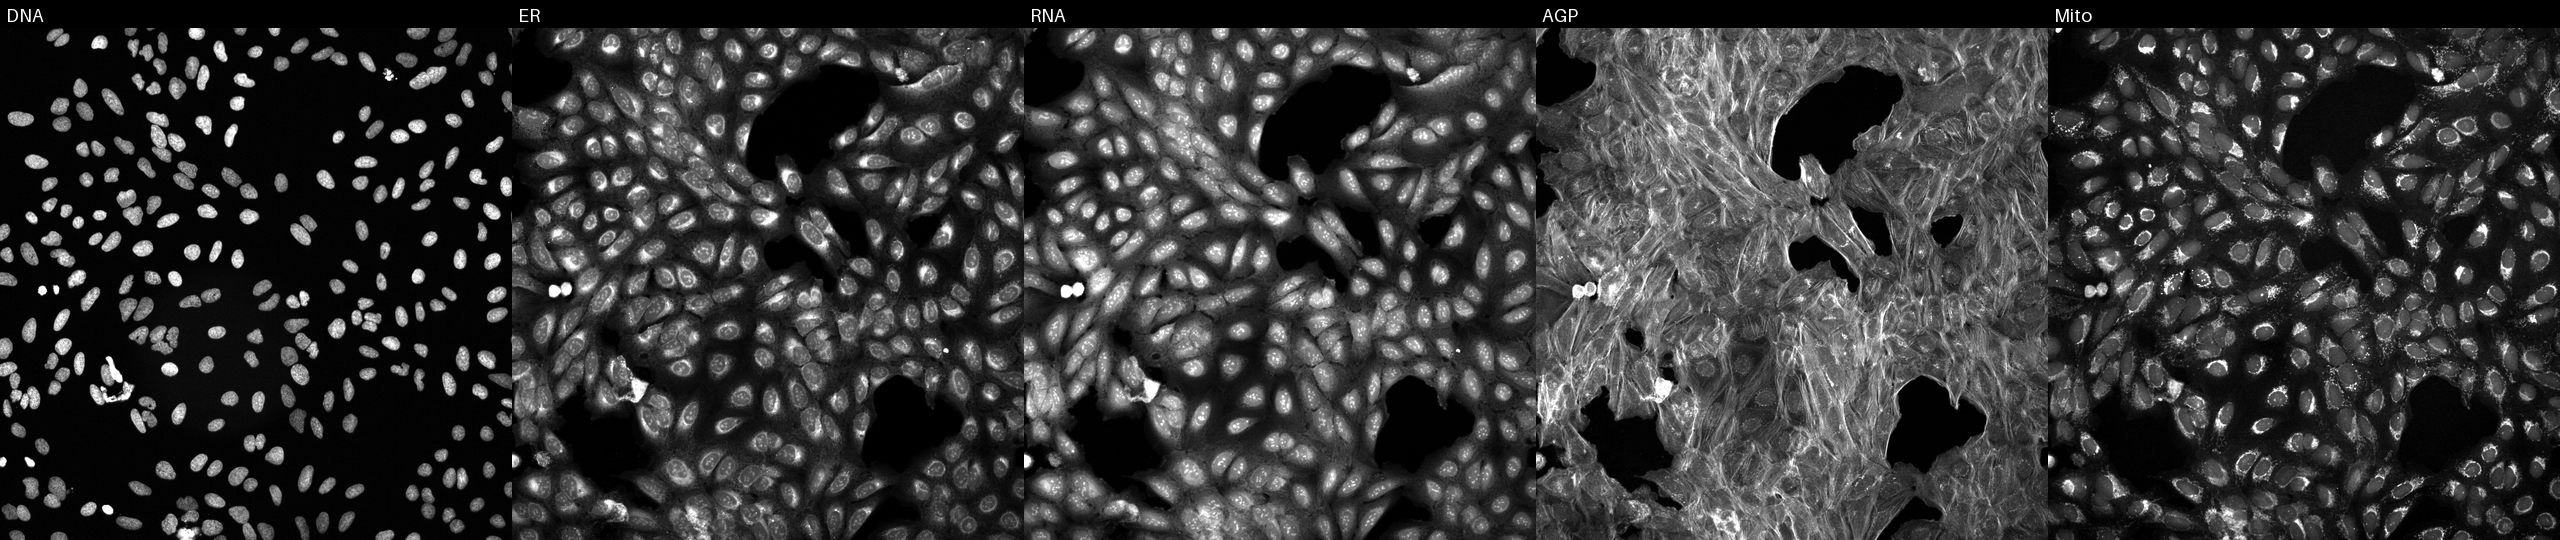
High-content fluorescence microscopy (Cell Painting). Cell line: U2OS. Perturbation: perturbed with a small-molecule compound (InChIKey TUNVTTAUOSPSDU-UHFFFAOYSA-N) [SMILES: Cc1n[nH]c(=O)c2cc(S(=O)(=O)N3CCN(C4CCCCC4)CC3)cn12]. The five panels, left to right, show Hoechst 33342, concanavalin A, SYTO 14, phalloidin and WGA, MitoTracker. Source 6, plate 110000293082, well D22.